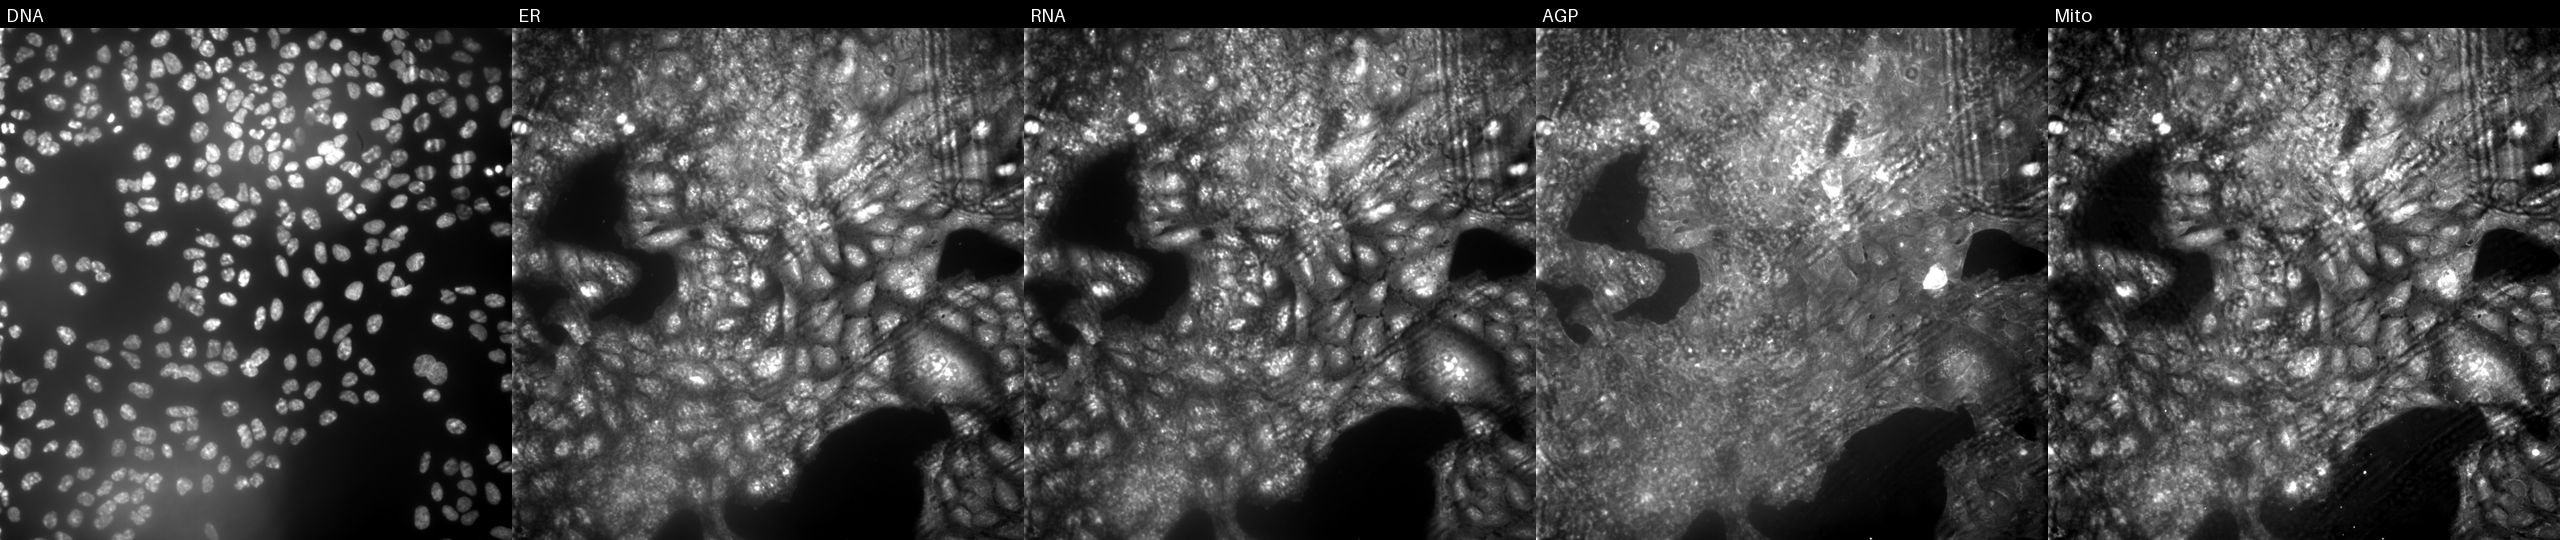
Five-channel Cell Painting image of U2OS cells exposed to a small-molecule compound (InChIKey MCVRPCMOTQNFQJ-UHFFFAOYSA-N) (JUMP id JCP2022_053312). The five panels, left to right, show Hoechst 33342, concanavalin A, SYTO 14, phalloidin and WGA, MitoTracker. Source 9, plate GR00003382, well J20.